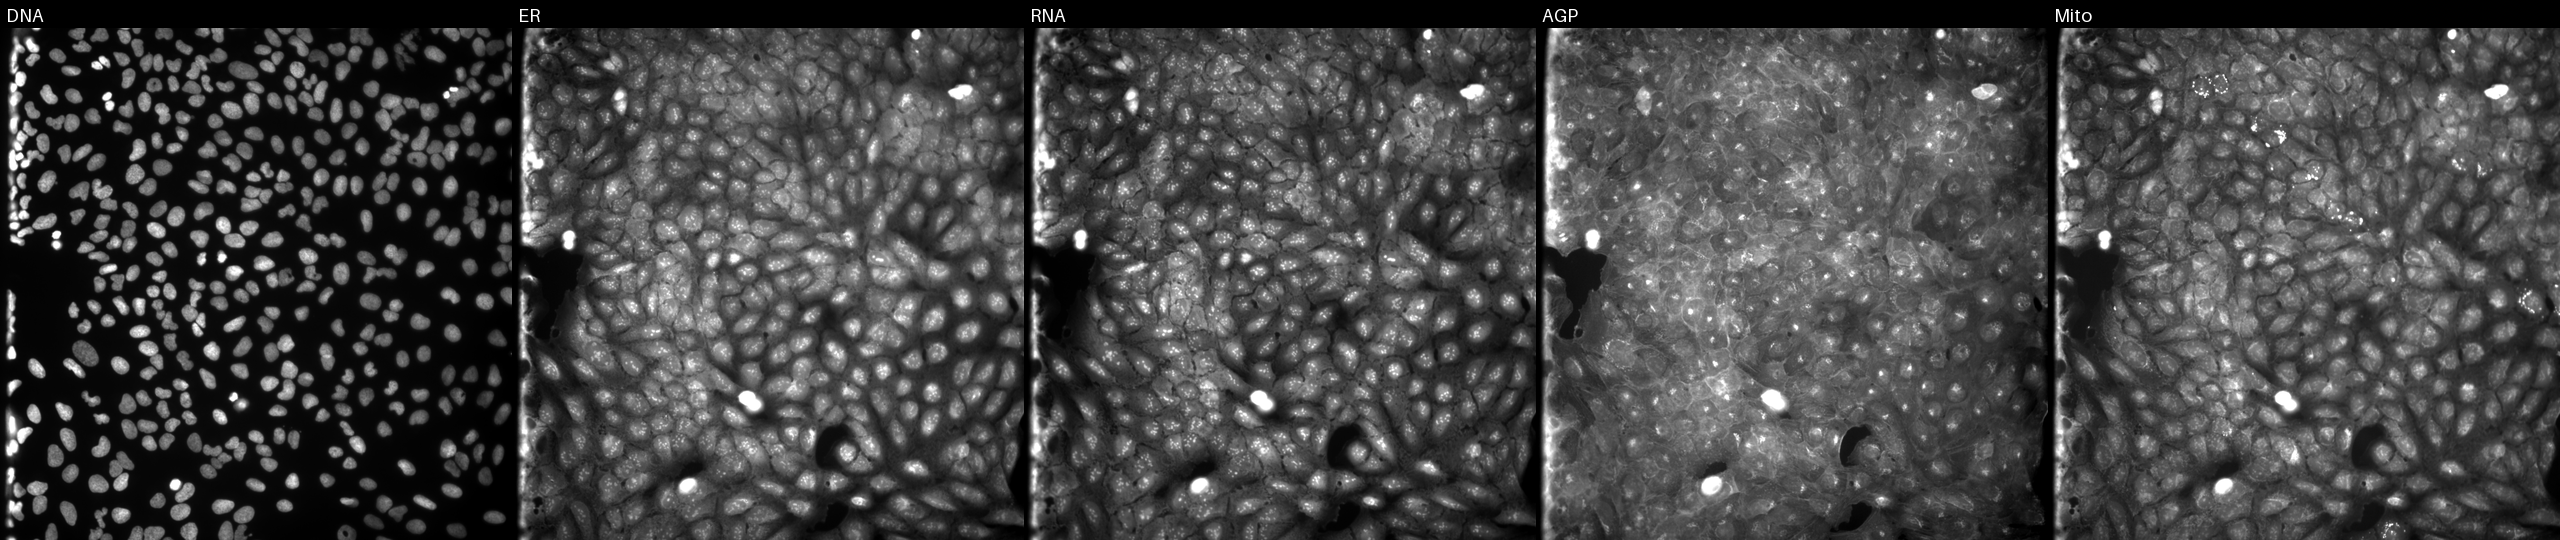
U2OS cells, Cell Painting assay, perturbed with a small-molecule compound (InChIKey UBEYEHBUXIZPKU-UHFFFAOYSA-N). The five panels, left to right, show Hoechst 33342, concanavalin A, SYTO 14, phalloidin and WGA, MitoTracker. Each panel is percentile-stretched 16-bit fluorescence. Source 9, plate GR00003381, well L09.